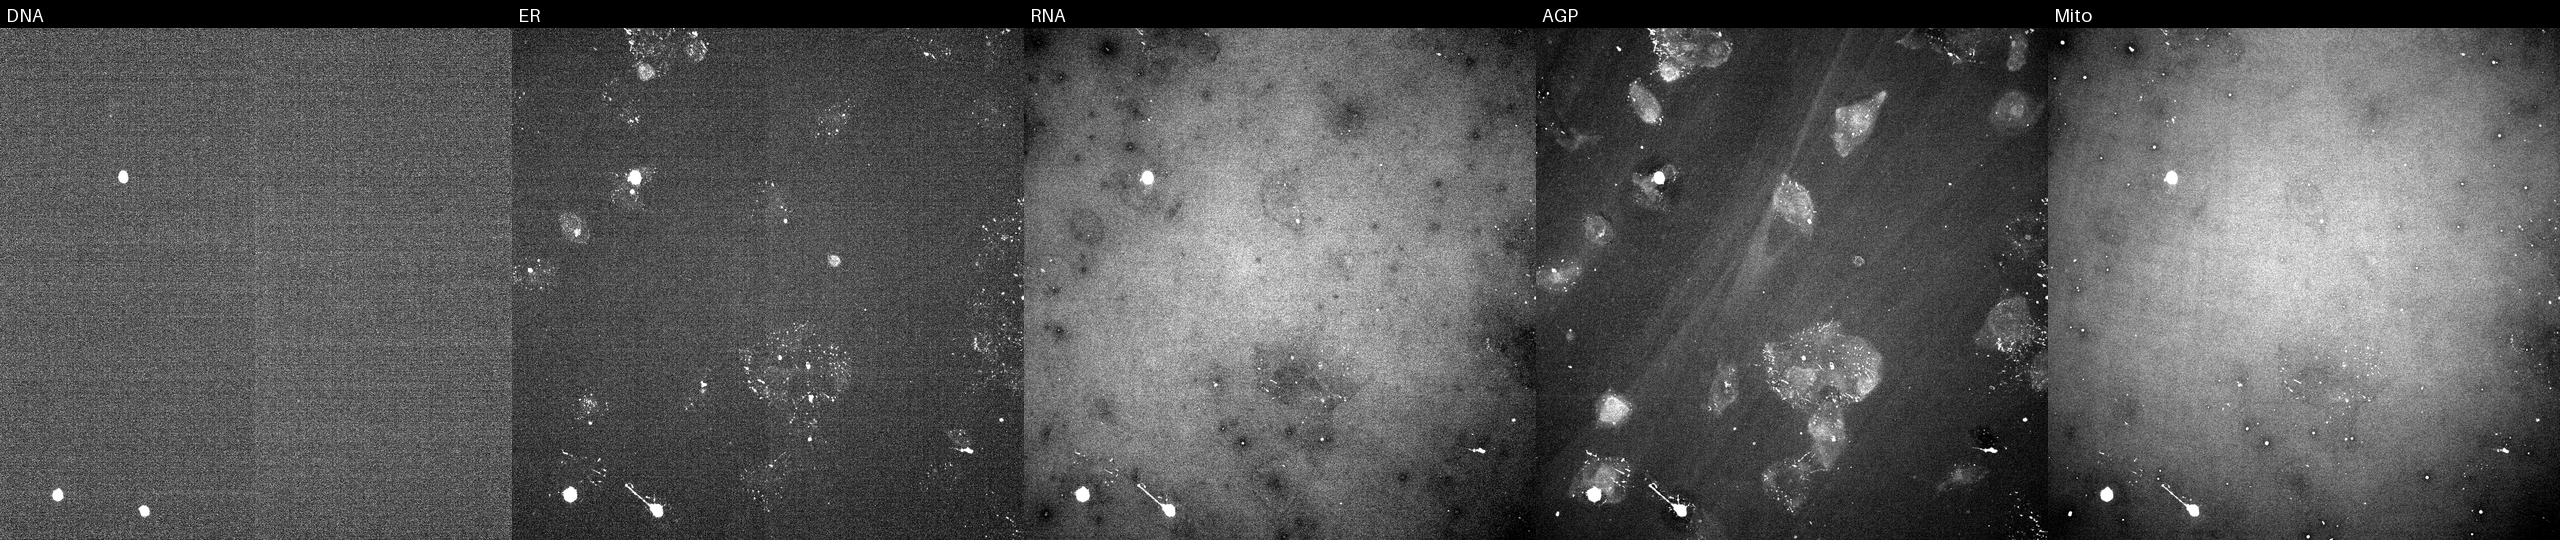
From left to right: DNA (nuclei); ER (endoplasmic reticulum); RNA (nucleoli and cytoplasmic RNA); AGP (actin cytoskeleton, Golgi, and plasma membrane); Mito (mitochondria). U2OS osteosarcoma cells exposed to a small-molecule compound (JUMP id JCP2022_033914). Cell Painting assay, JUMP-CP dataset.